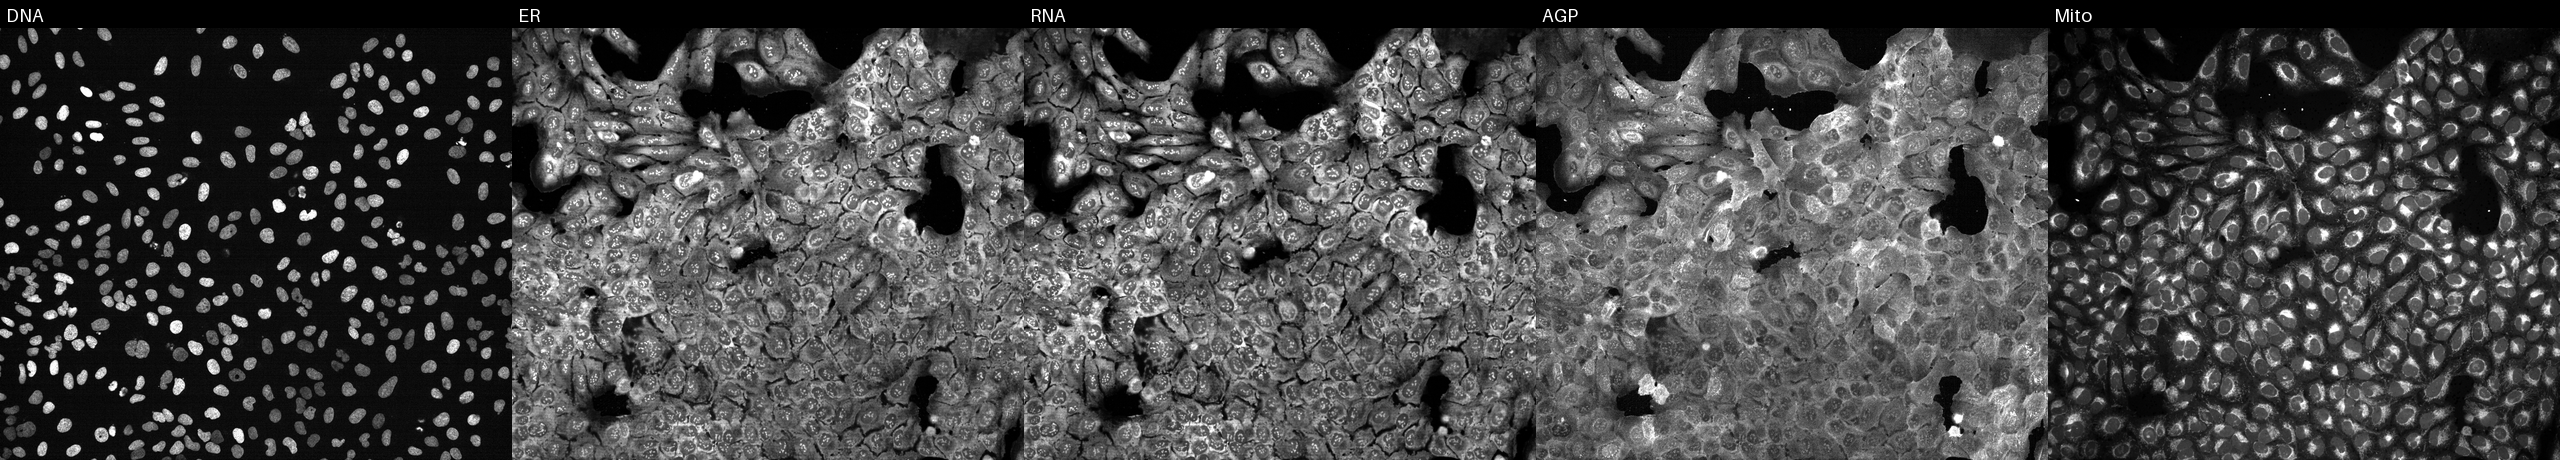
U2OS cells, Cell Painting assay, following CRISPR knockout of SLC28A3. Panels show, left to right, DNA (nuclei); ER (endoplasmic reticulum); RNA (nucleoli and cytoplasmic RNA); AGP (actin cytoskeleton, Golgi, and plasma membrane); Mito (mitochondria). Each panel is percentile-stretched 16-bit fluorescence. Source 13, plate CP-CC9-R2-02, well E12.